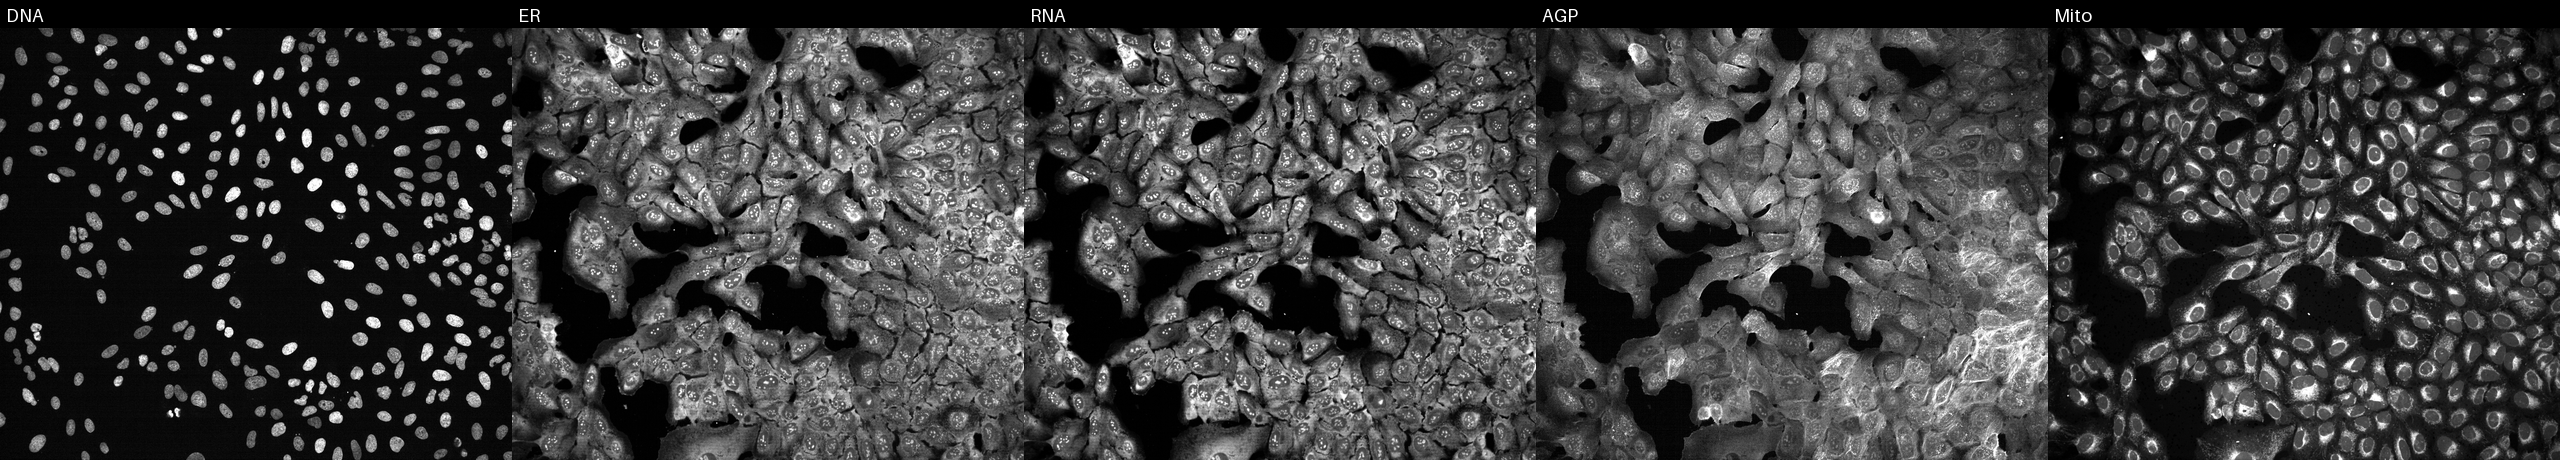
High-content fluorescence microscopy (Cell Painting). Cell line: U2OS. Perturbation: CRISPR-edited to disrupt SLC5A11 (JUMP id JCP2022_806557). Channels (left→right): Hoechst 33342, concanavalin A, SYTO 14, phalloidin and WGA, MitoTracker.